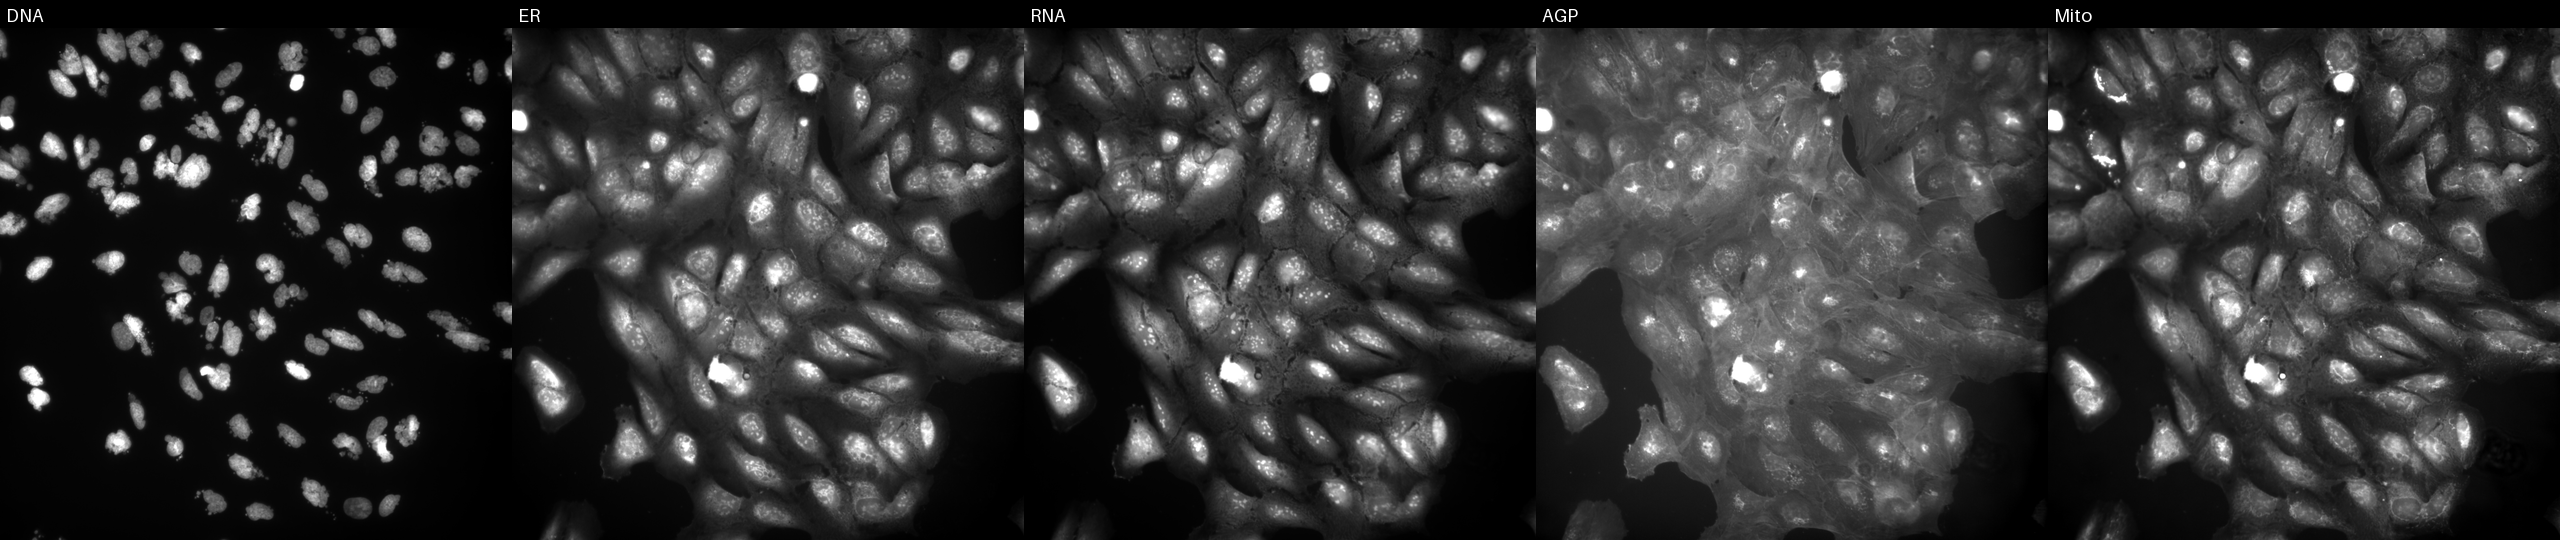
This image strip shows the five Cell Painting channels for a single field of U2OS cells exposed to the positive-control compound AMG900 (JUMP id JCP2022_037716). The five panels, left to right, show DNA, ER, RNA, AGP, and Mito. Source 9, plate GR00003381, well J48.